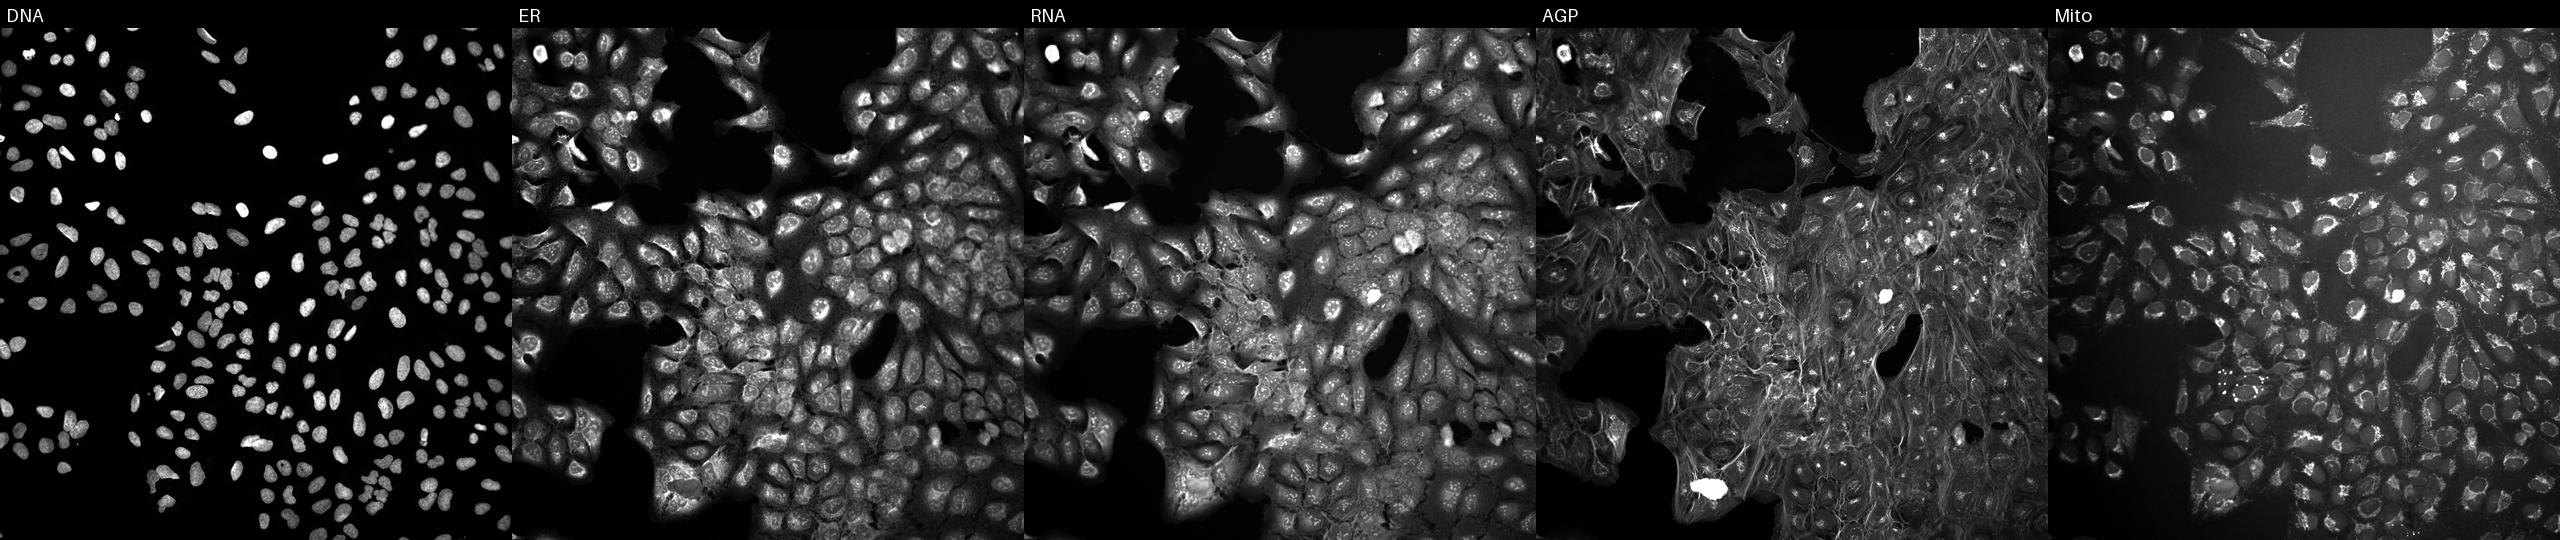
Channels (left→right): Hoechst 33342, concanavalin A, SYTO 14, phalloidin and WGA, MitoTracker. U2OS osteosarcoma cells untreated (empty-well control). Cell Painting assay, JUMP-CP dataset.